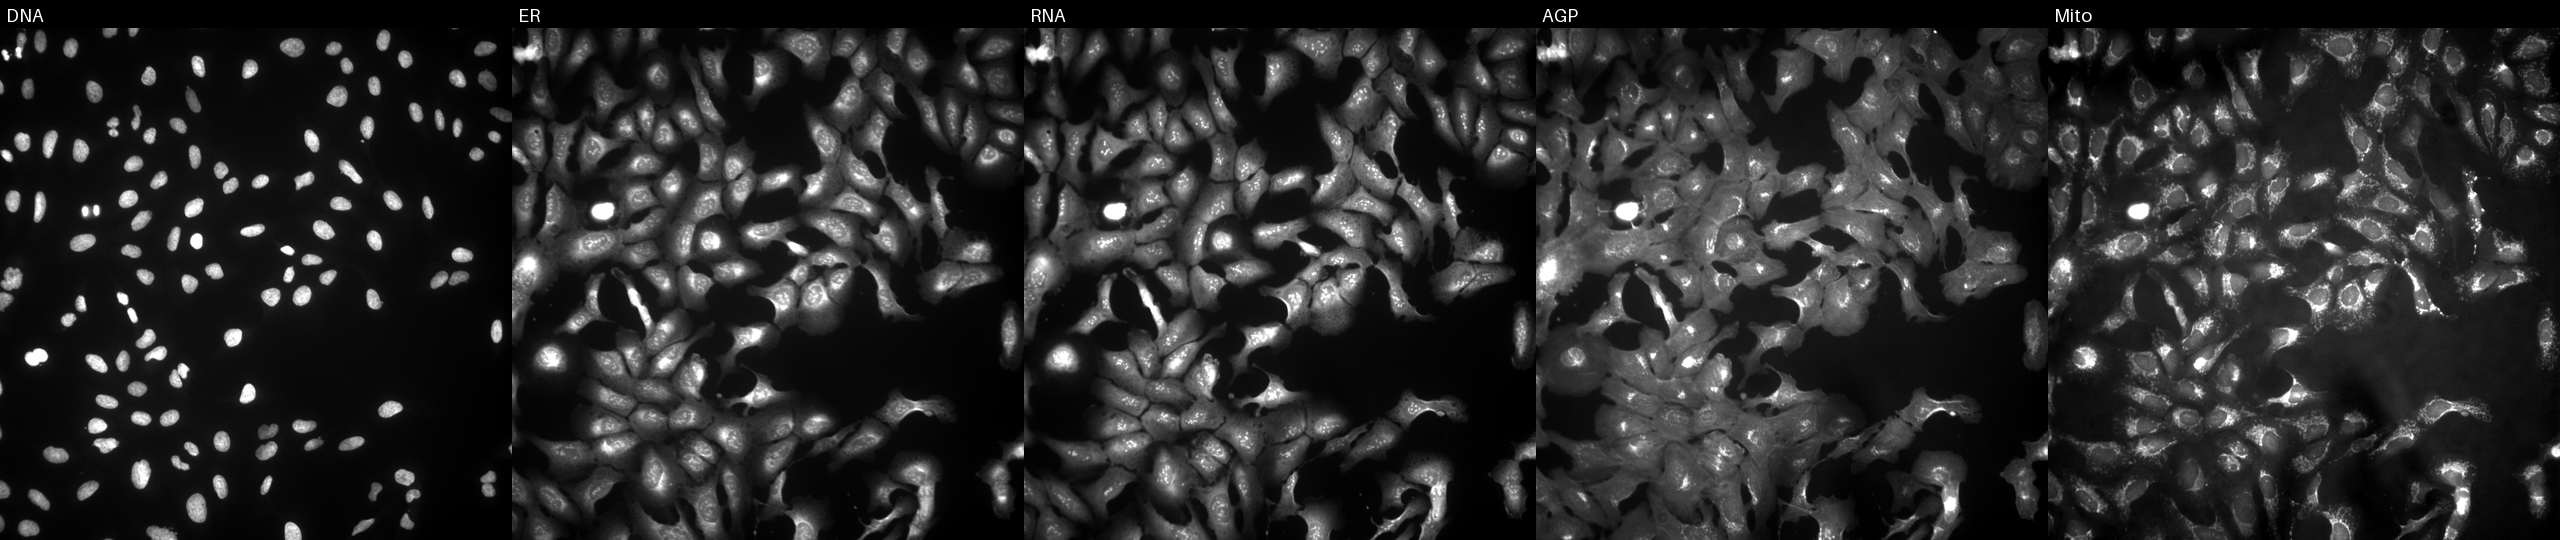
JUMP Cell Painting — ORF plate. U2OS cells with TLE3 overexpressed (ORF) (JUMP id JCP2022_910435). The five panels, left to right, show Hoechst 33342, concanavalin A, SYTO 14, phalloidin and WGA, MitoTracker.